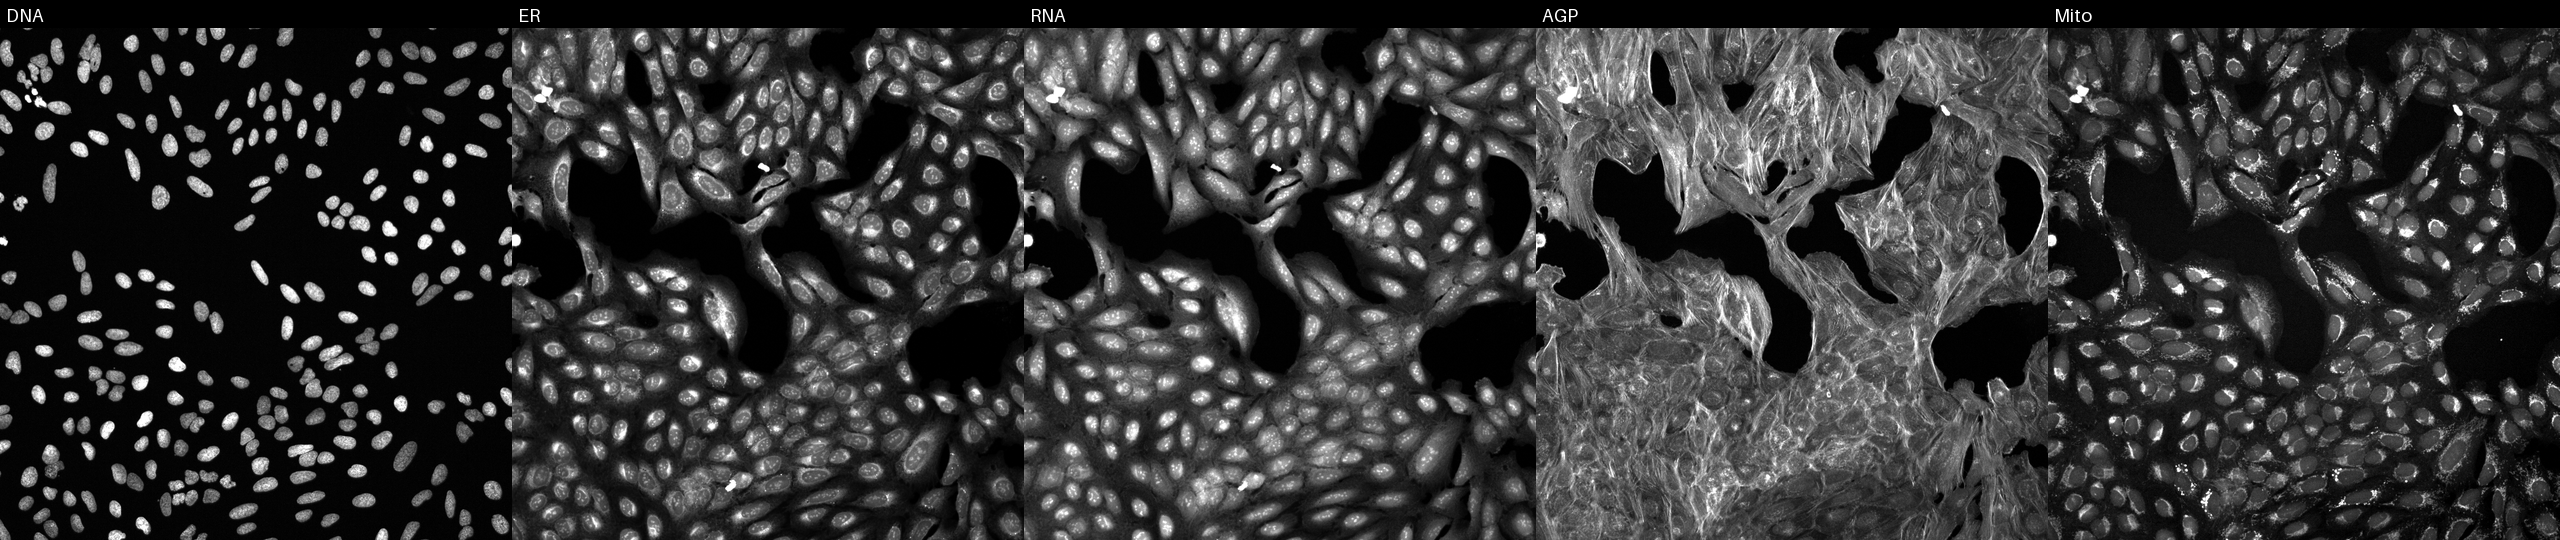
Five-channel Cell Painting image of U2OS cells treated with a small-molecule compound (InChIKey QROZMBRAMJAGNM-UHFFFAOYSA-N) [SMILES: COc1ccc(C)cc1-n1nnc(S(=O)(=O)c2ccc(C(C)C)cc2)c1C]. Channels (left→right): DNA, ER, RNA, AGP, and Mito.